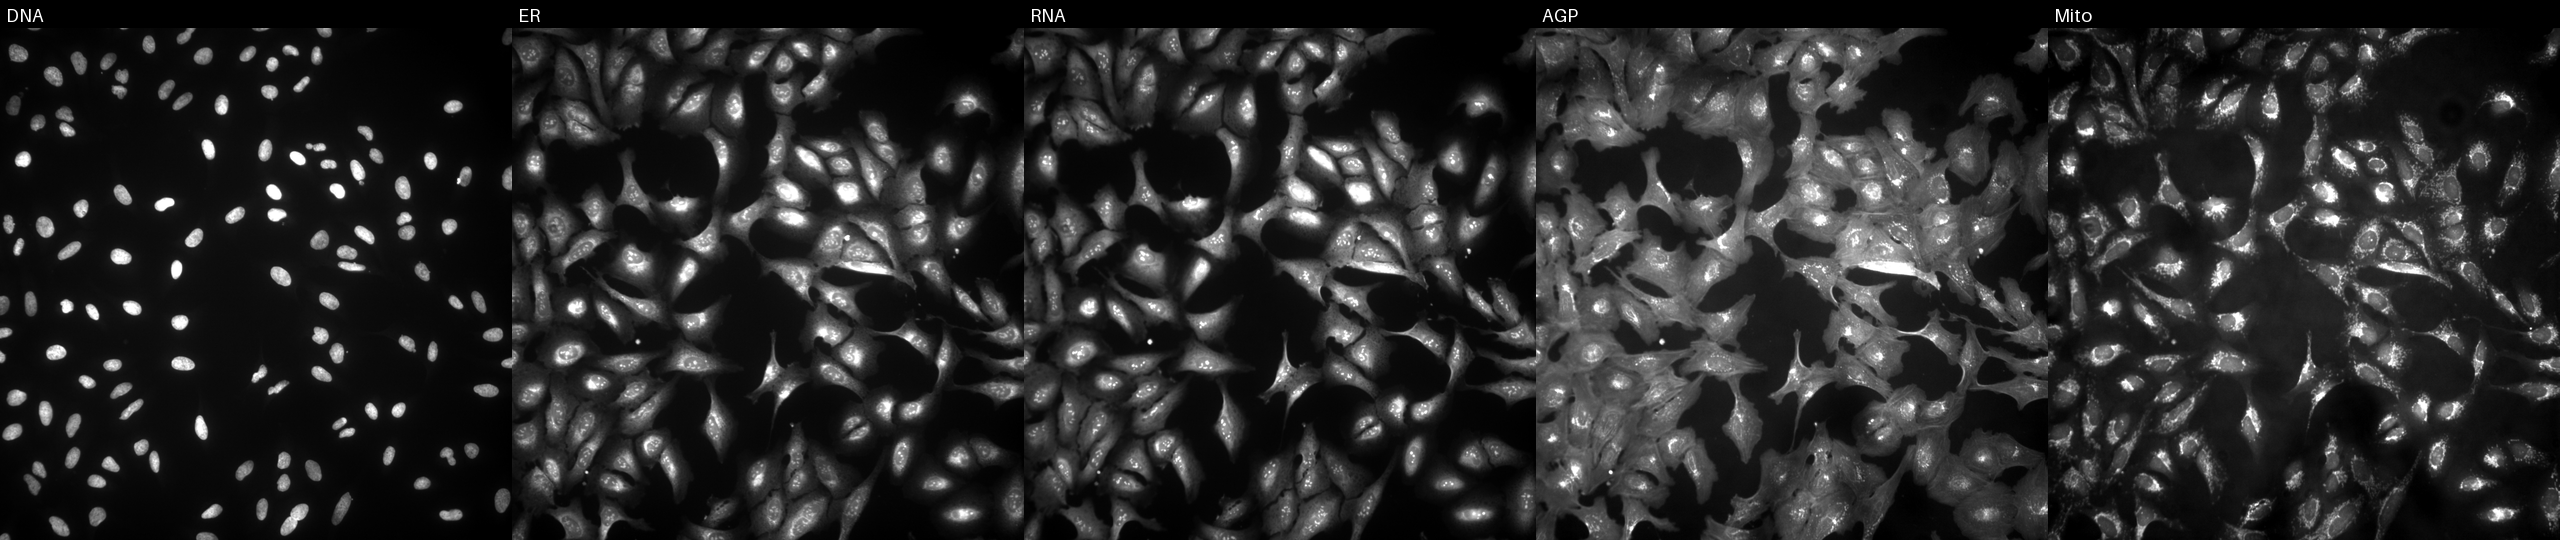
This image strip shows the five Cell Painting channels for a single field of U2OS cells overexpressing UBE2O via ORF transduction. Panels show, left to right, Hoechst 33342, concanavalin A, SYTO 14, phalloidin and WGA, MitoTracker.